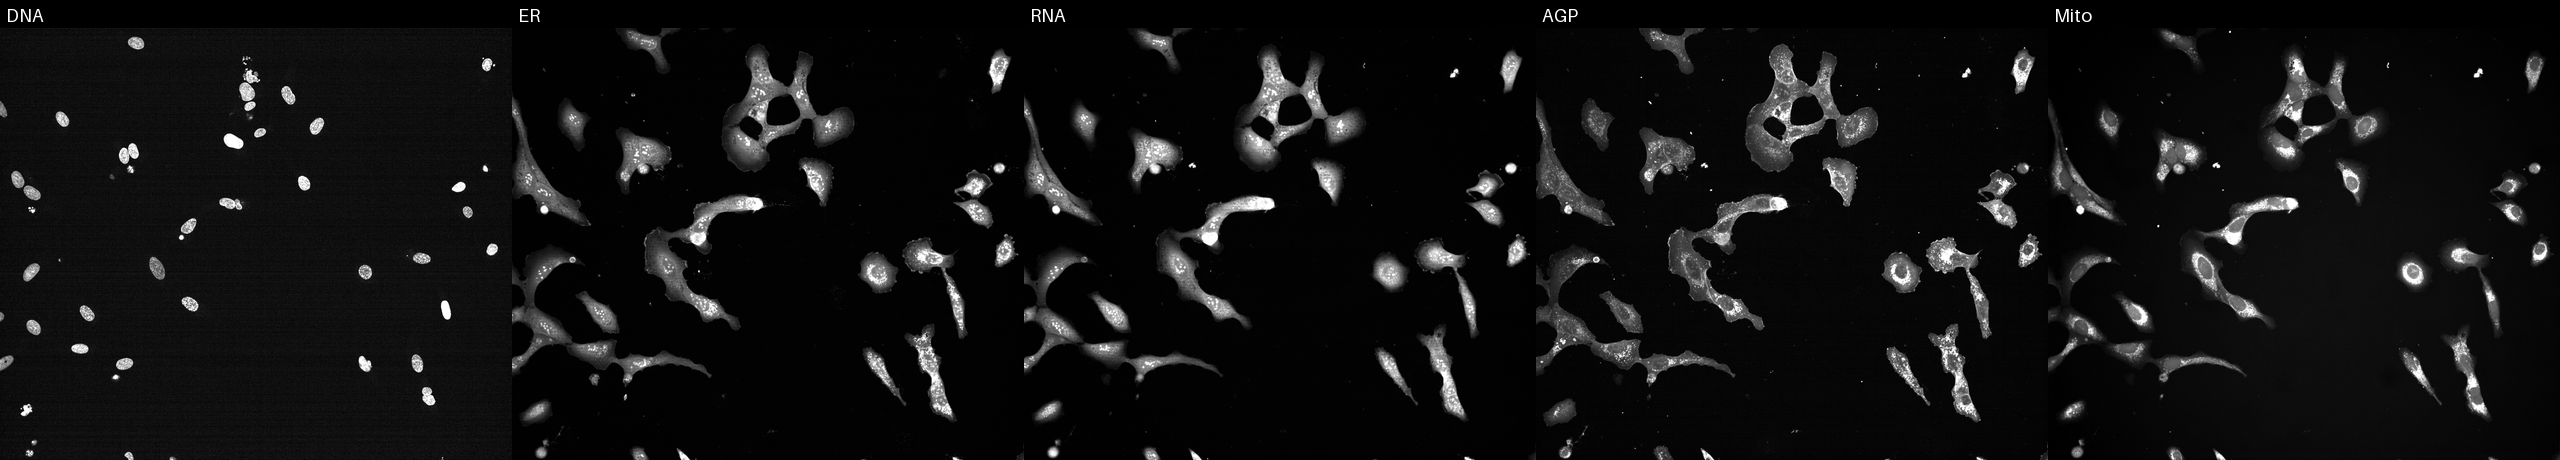
Five-channel Cell Painting image of U2OS cells perturbed with a small-molecule compound (InChIKey XQVVPGYIWAGRNI-UHFFFAOYSA-N) [SMILES: CCC1C(=O)N(C)c2c[nH]c(=Nc3ccc(C(=O)NC4CCN(C)CC4)cc3OC)nc2N1C1CCCC1]. The five panels, left to right, show Hoechst 33342, concanavalin A, SYTO 14, phalloidin and WGA, MitoTracker.